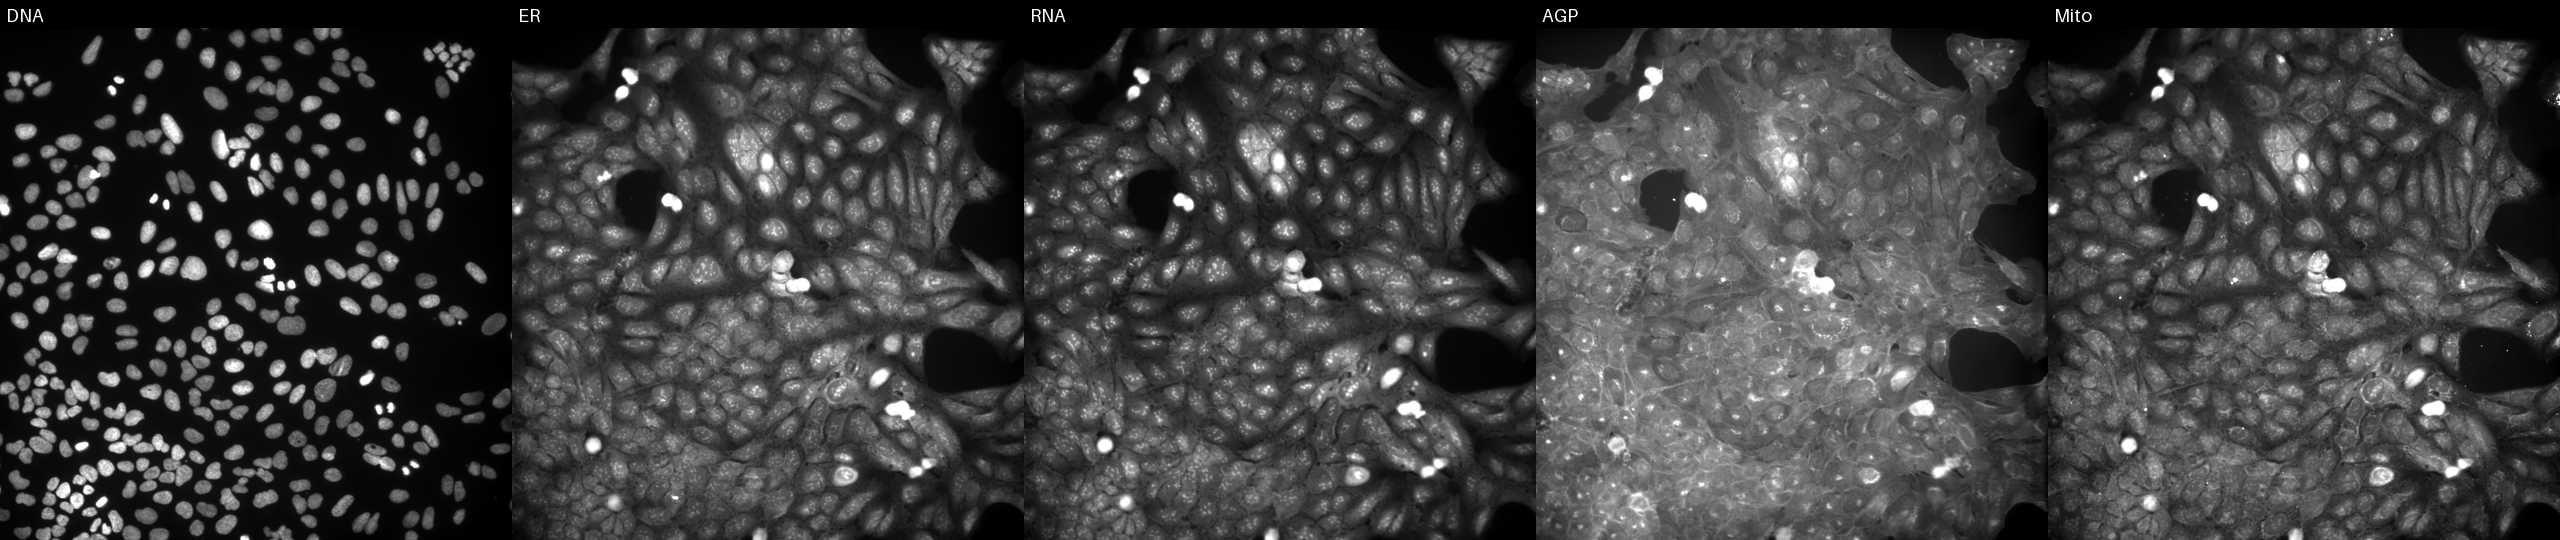
U2OS cells, Cell Painting assay, treated with a small-molecule compound (InChIKey MMYGCHWXDWRDHW-UHFFFAOYSA-N) (JUMP id JCP2022_055179). The five panels, left to right, show DNA (nuclei); ER (endoplasmic reticulum); RNA (nucleoli and cytoplasmic RNA); AGP (actin cytoskeleton, Golgi, and plasma membrane); Mito (mitochondria). Each panel is percentile-stretched 16-bit fluorescence. Source 9, plate GR00003381, well AF28.